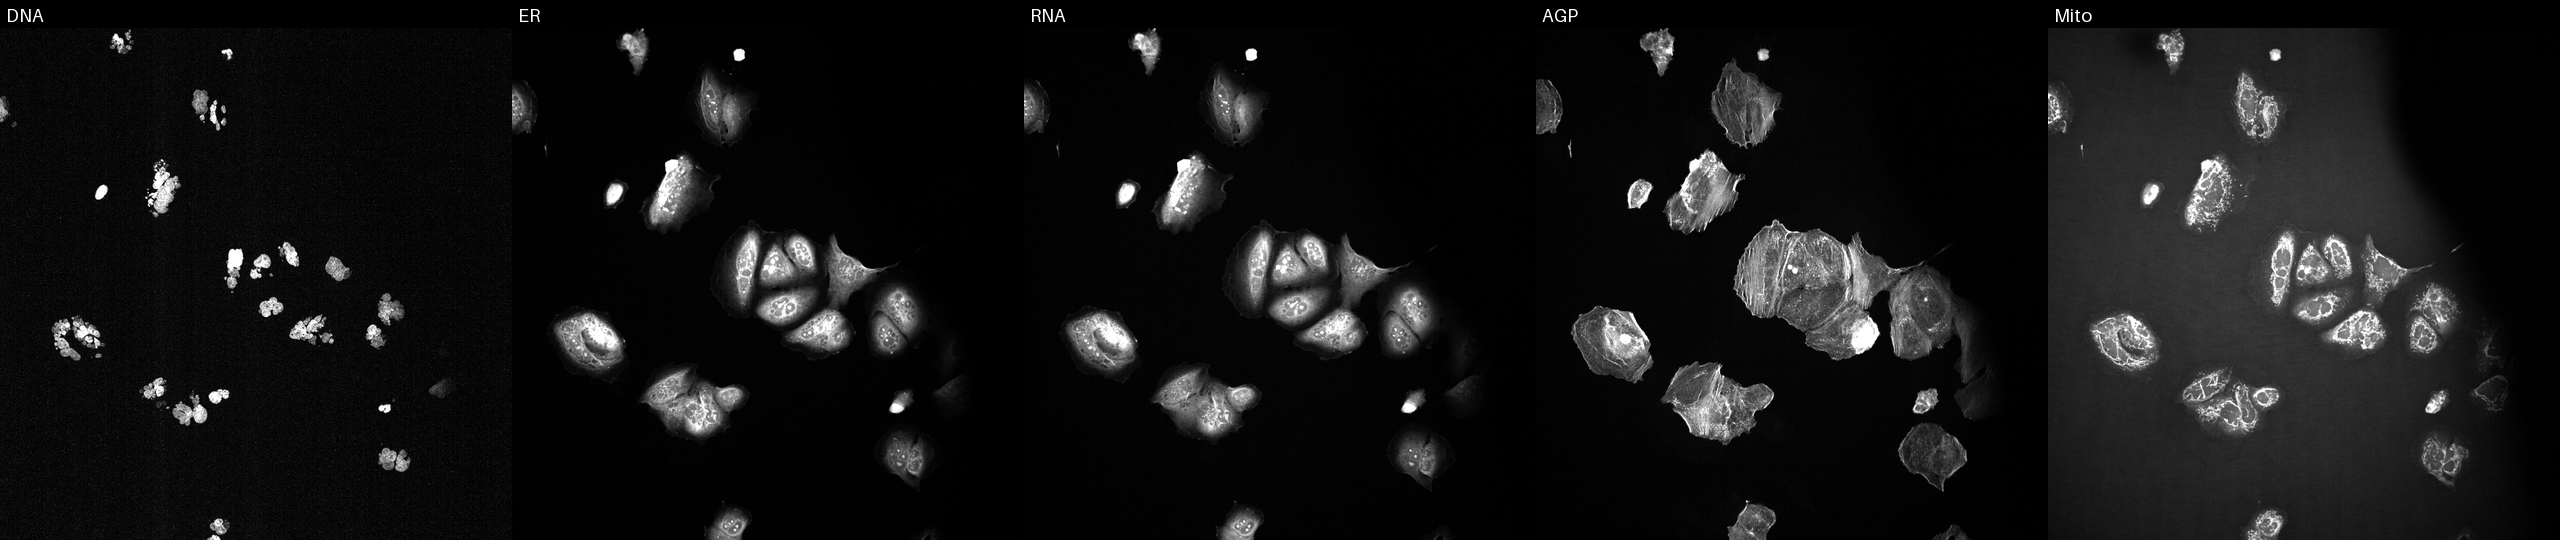
Five-channel Cell Painting image of U2OS cells perturbed with a small-molecule compound (InChIKey FABUFPQFXZVHFB-UHFFFAOYSA-N). From left to right: DNA, ER, RNA, AGP, and Mito.